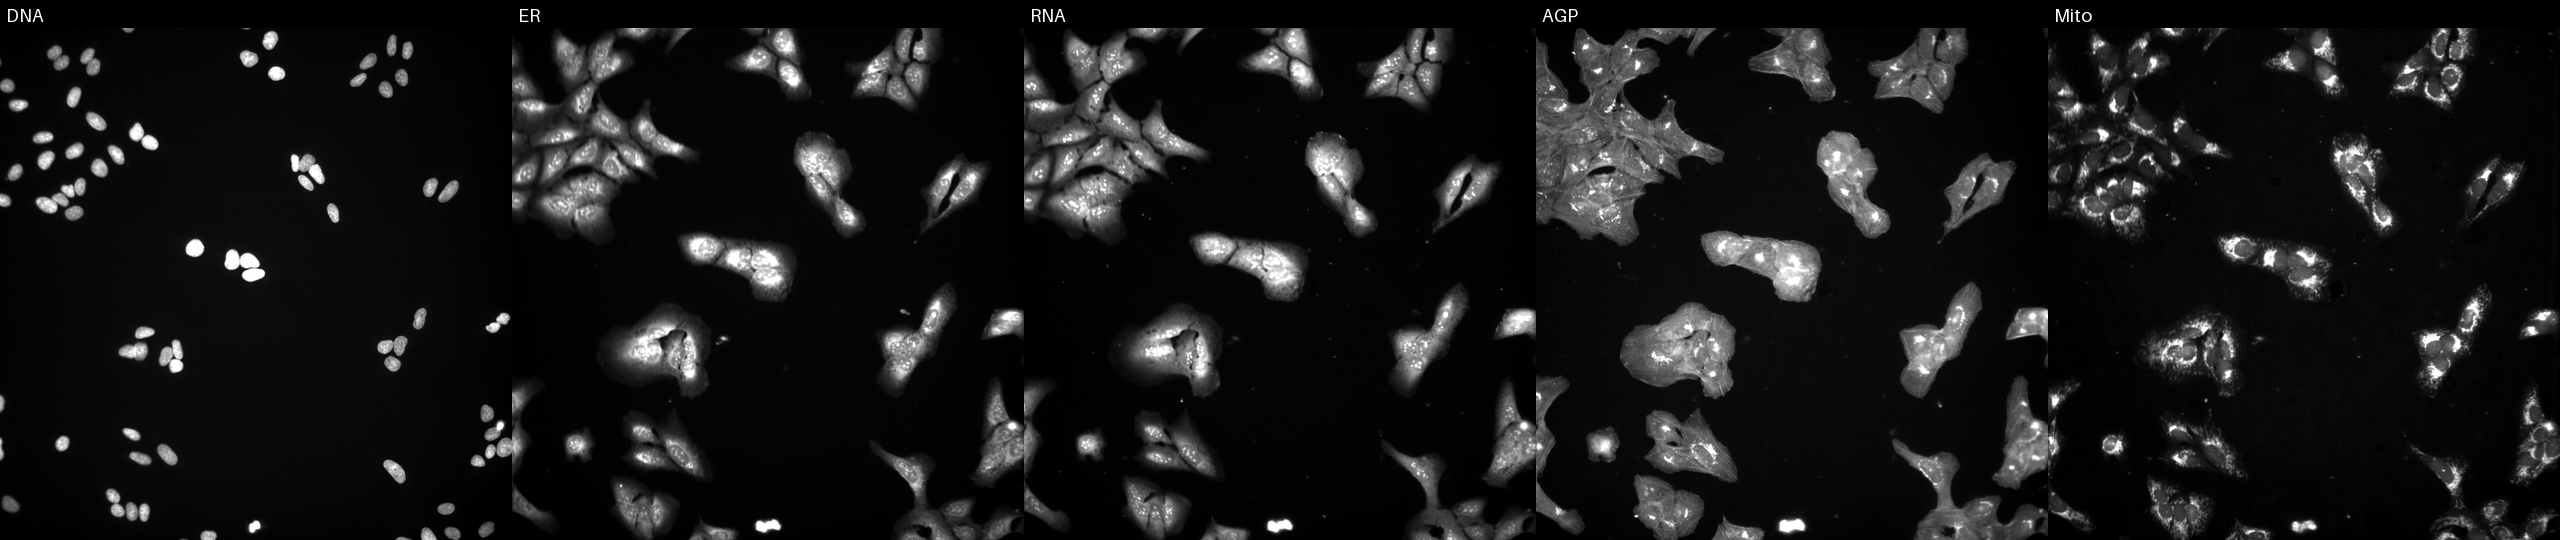
High-content fluorescence microscopy (Cell Painting). Cell line: U2OS. Perturbation: exposed to the positive-control compound TC-S-7004 (JUMP id JCP2022_012818). Panels show, left to right, DNA (nuclei); ER (endoplasmic reticulum); RNA (nucleoli and cytoplasmic RNA); AGP (actin cytoskeleton, Golgi, and plasma membrane); Mito (mitochondria). Source 3, plate BR5867b3, well H01.